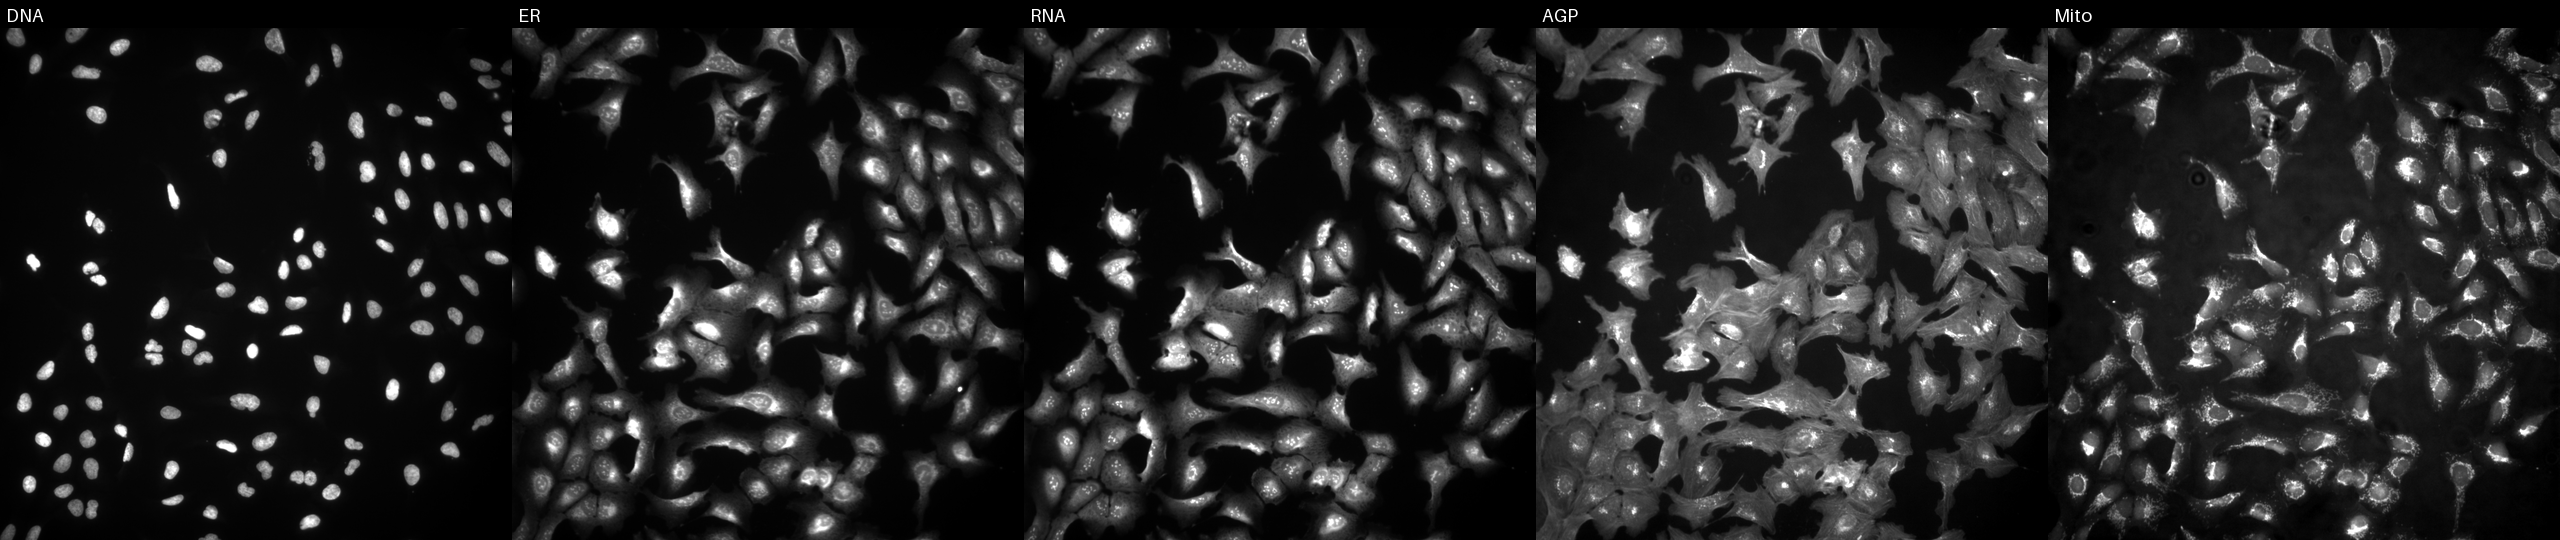
High-content fluorescence microscopy (Cell Painting). Cell line: U2OS. Perturbation: expressing eGFP (ORF positive control) (JUMP id JCP2022_915132). The five panels, left to right, show DNA (nuclei); ER (endoplasmic reticulum); RNA (nucleoli and cytoplasmic RNA); AGP (actin cytoskeleton, Golgi, and plasma membrane); Mito (mitochondria).